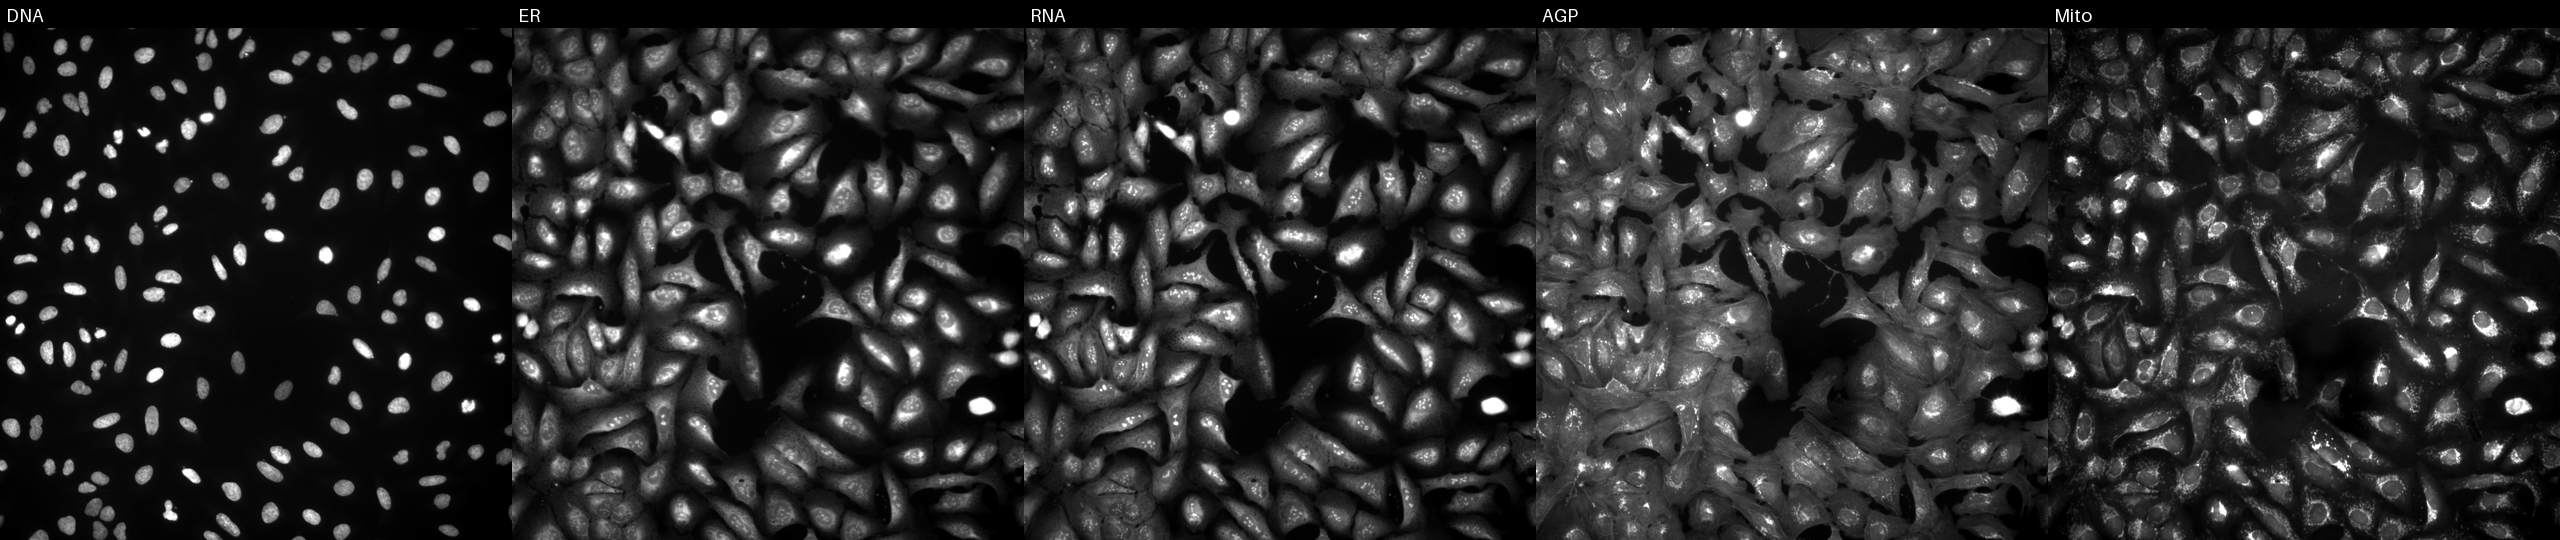
Channels (left→right): DNA (nuclei); ER (endoplasmic reticulum); RNA (nucleoli and cytoplasmic RNA); AGP (actin cytoskeleton, Golgi, and plasma membrane); Mito (mitochondria). U2OS osteosarcoma cells transduced with an ORF construct for AP3S1 (JUMP id JCP2022_900293). Cell Painting assay, JUMP-CP dataset.